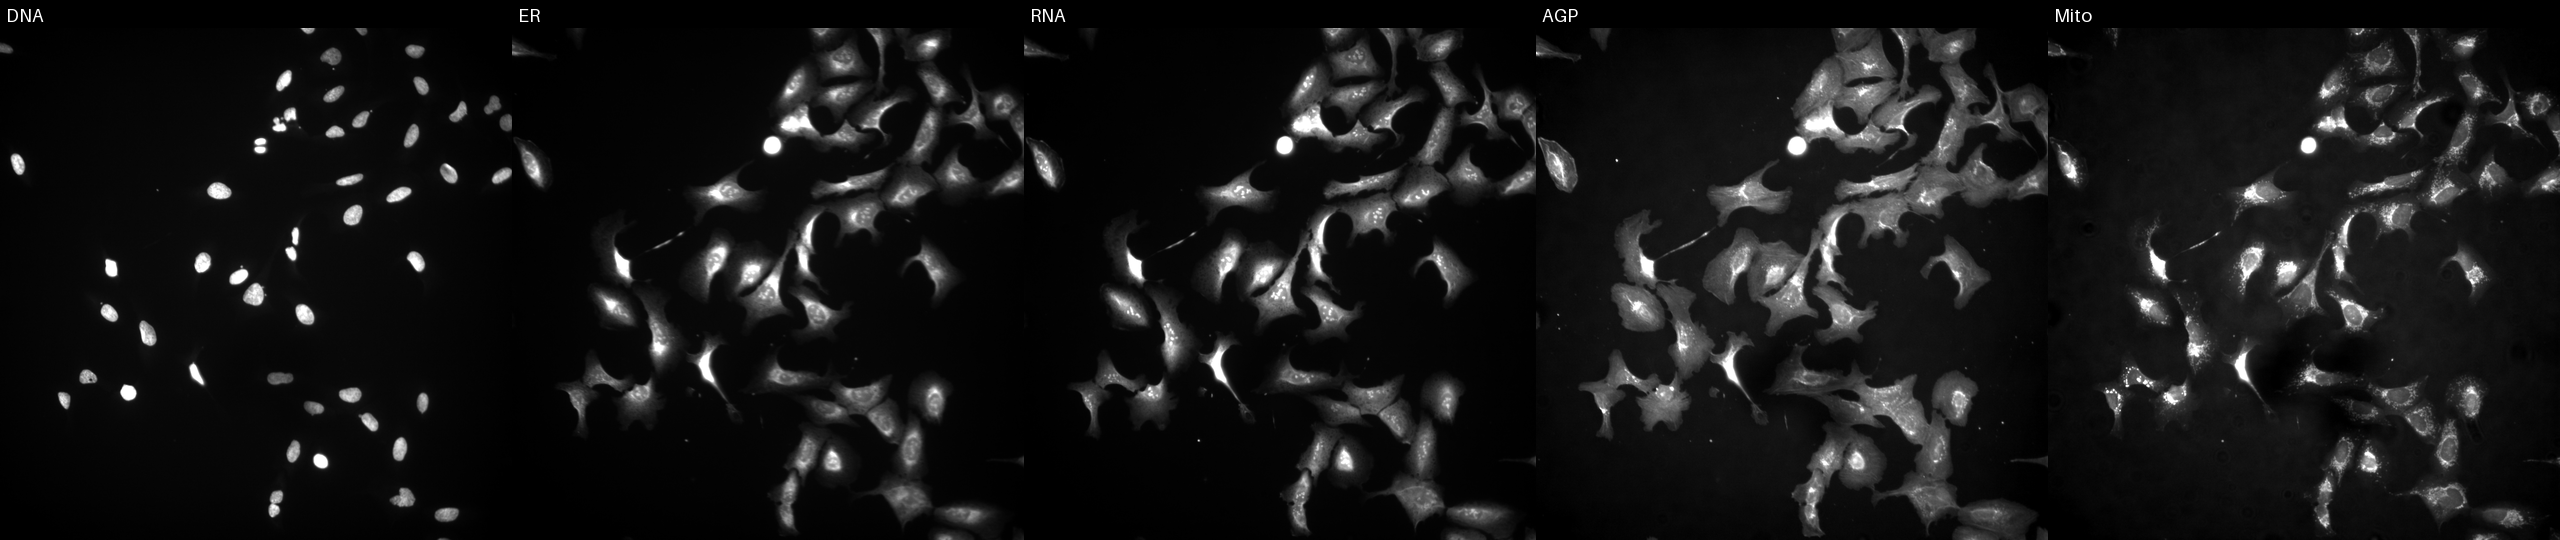
This image strip shows the five Cell Painting channels for a single field of U2OS cells with LRRIQ3 overexpressed (ORF) (JUMP id JCP2022_912236). From left to right: Hoechst 33342, concanavalin A, SYTO 14, phalloidin and WGA, MitoTracker.